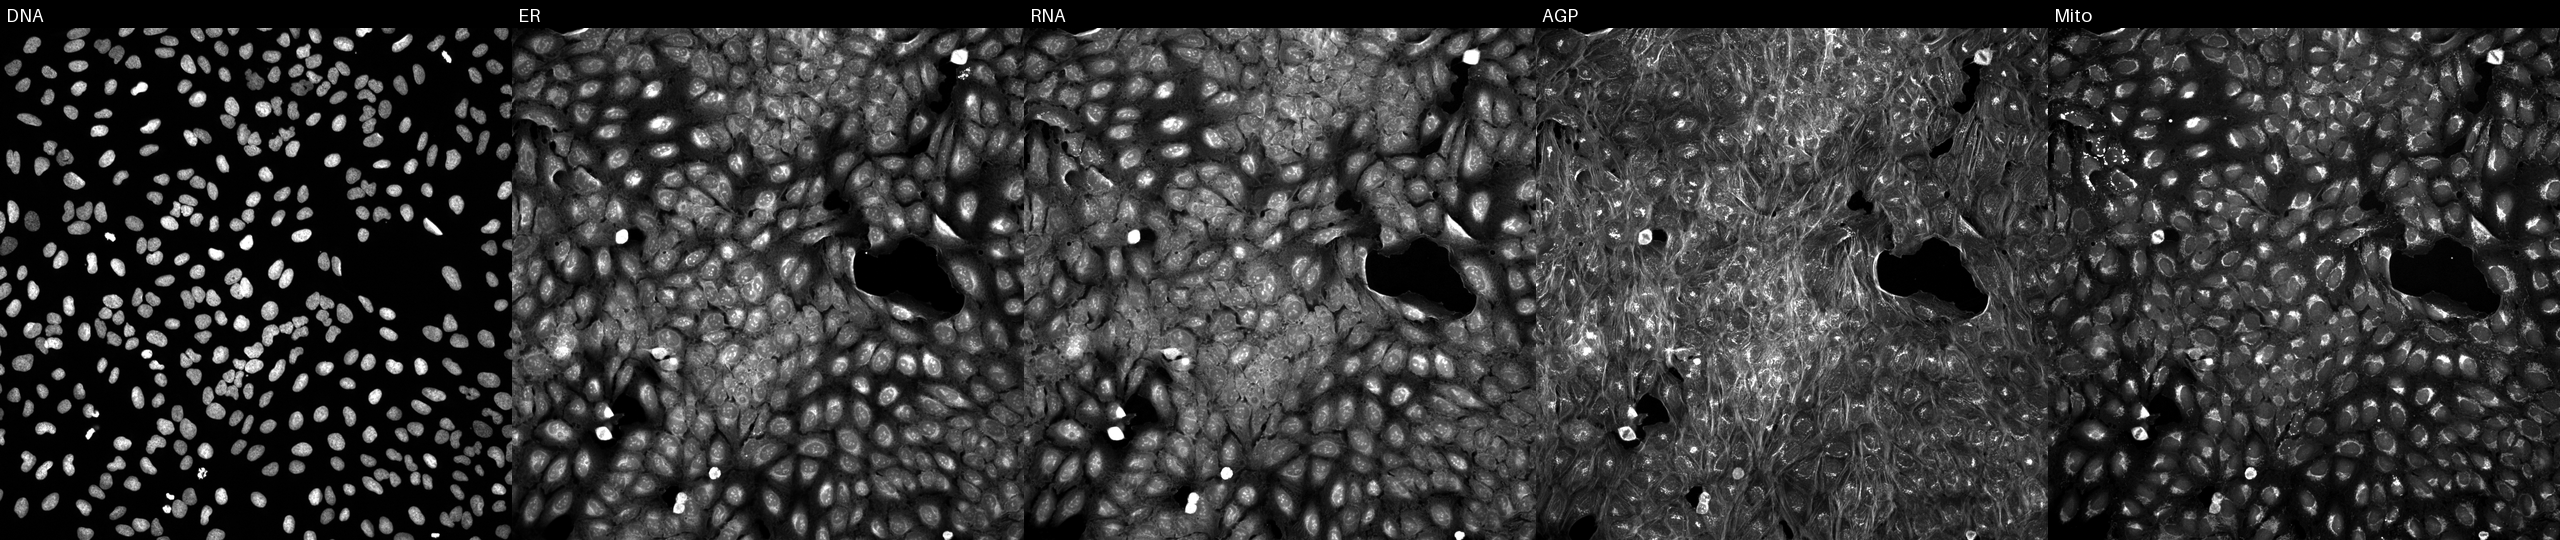
U2OS cells, Cell Painting assay, exposed to a small-molecule compound (InChIKey KFAKESMKRPNZTM-UHFFFAOYSA-N) [SMILES: COc1ccc(OC)c2c(=S)c3ccccc3[nH]c12] (JUMP id JCP2022_044197). Channels (left→right): Hoechst 33342, concanavalin A, SYTO 14, phalloidin and WGA, MitoTracker. Each panel is percentile-stretched 16-bit fluorescence. Source 5, plate ACPJUM051, well C23.